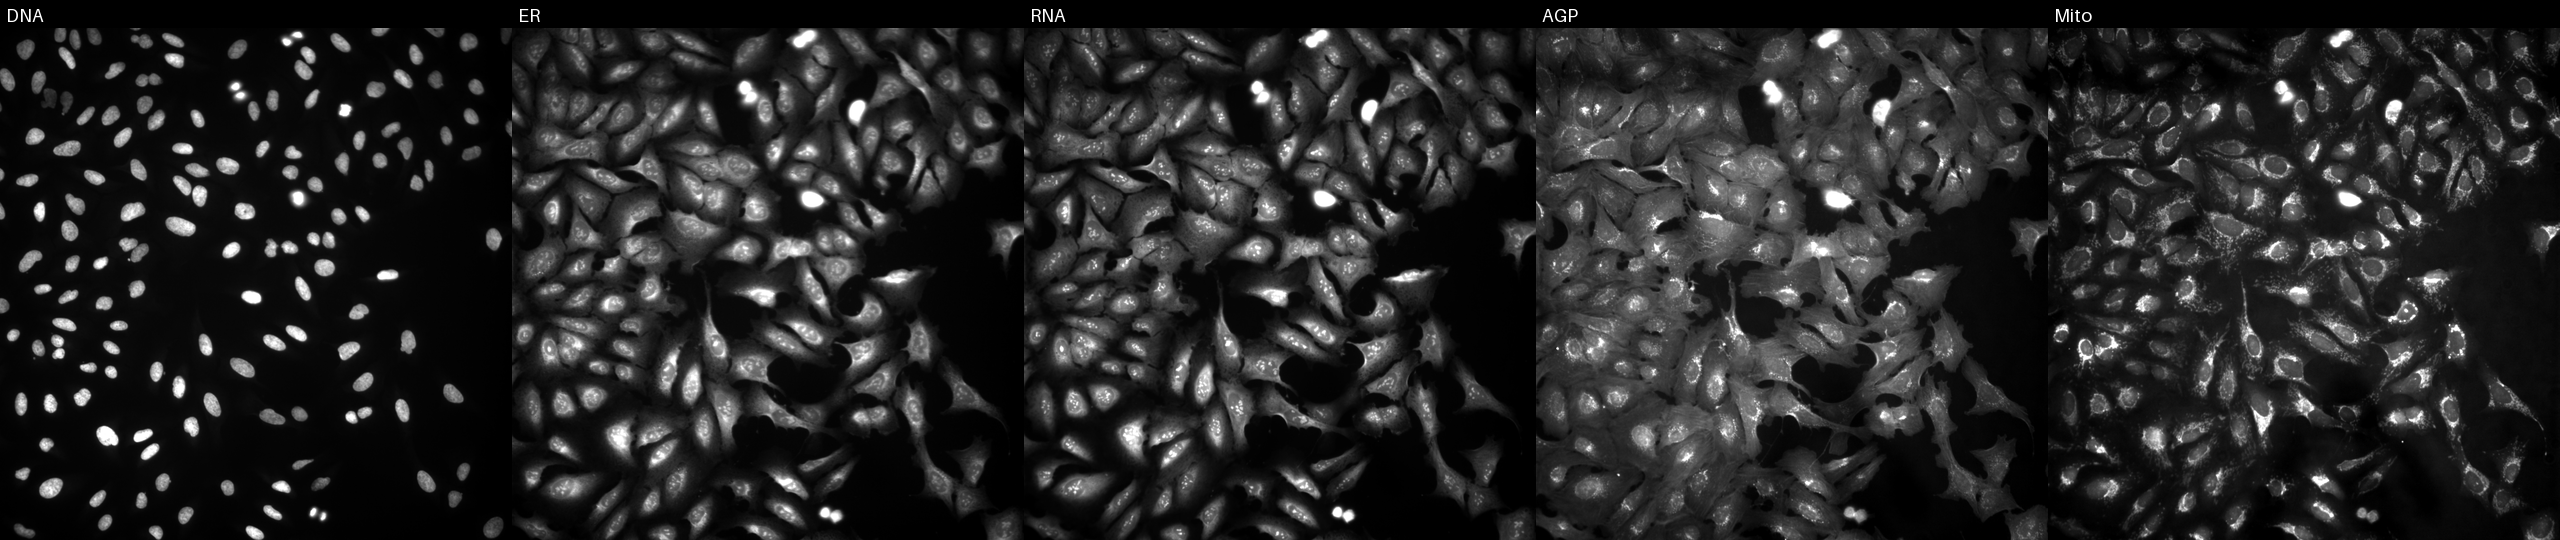
This image strip shows the five Cell Painting channels for a single field of U2OS cells transduced with an ORF construct for TOB1. Panels show, left to right, Hoechst 33342, concanavalin A, SYTO 14, phalloidin and WGA, MitoTracker.